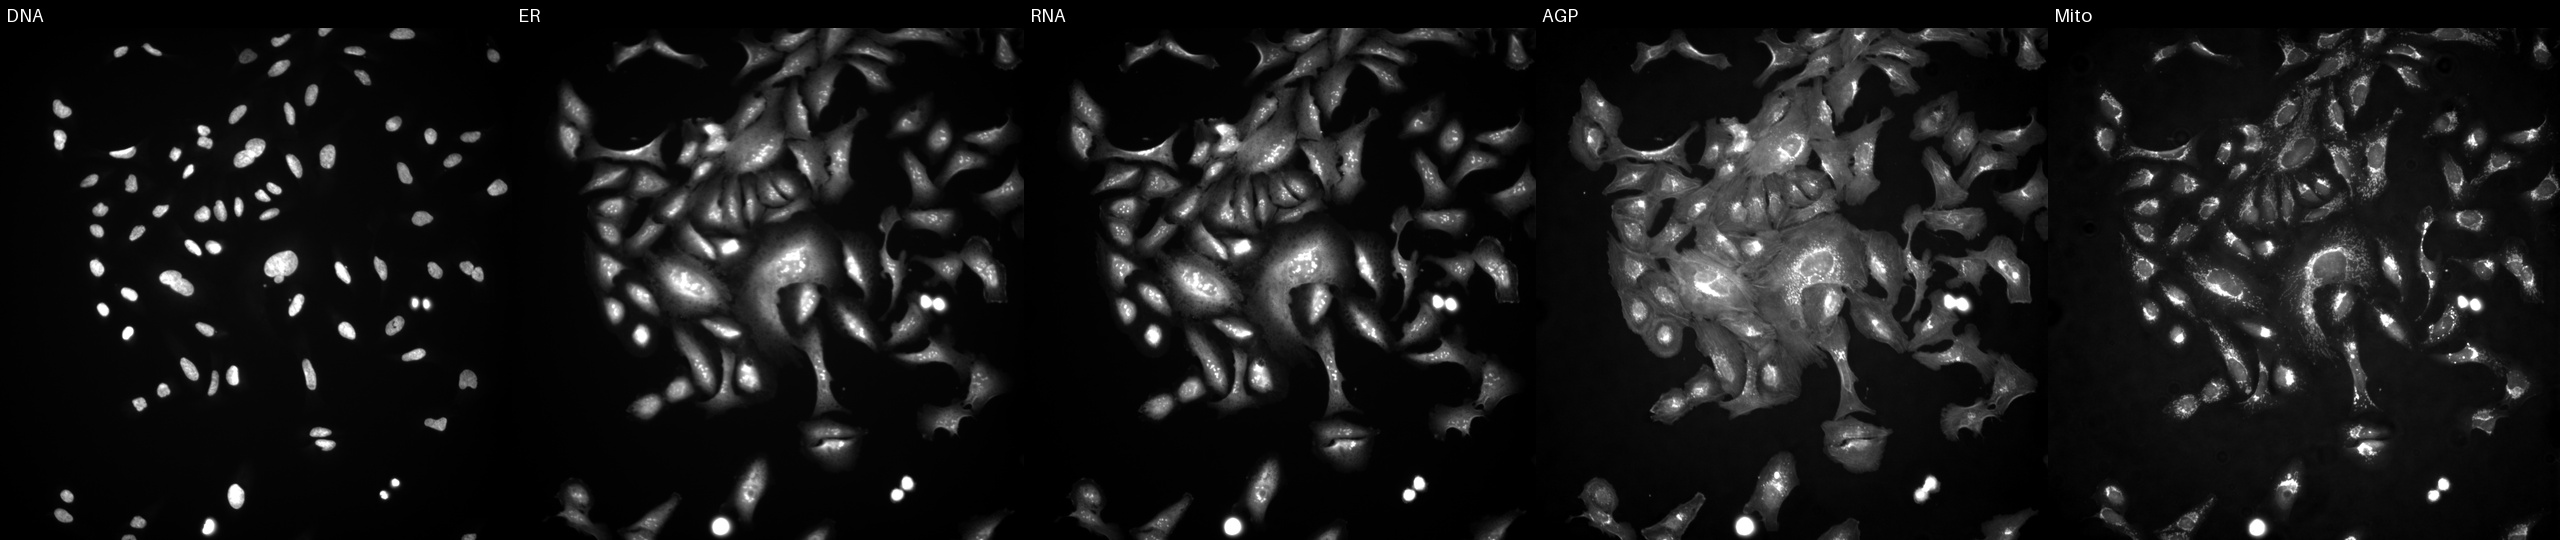
High-content fluorescence microscopy (Cell Painting). Cell line: U2OS. Perturbation: with ASCL4 overexpressed (ORF) (JUMP id JCP2022_912200). Channels (left→right): DNA, ER, RNA, AGP, and Mito.